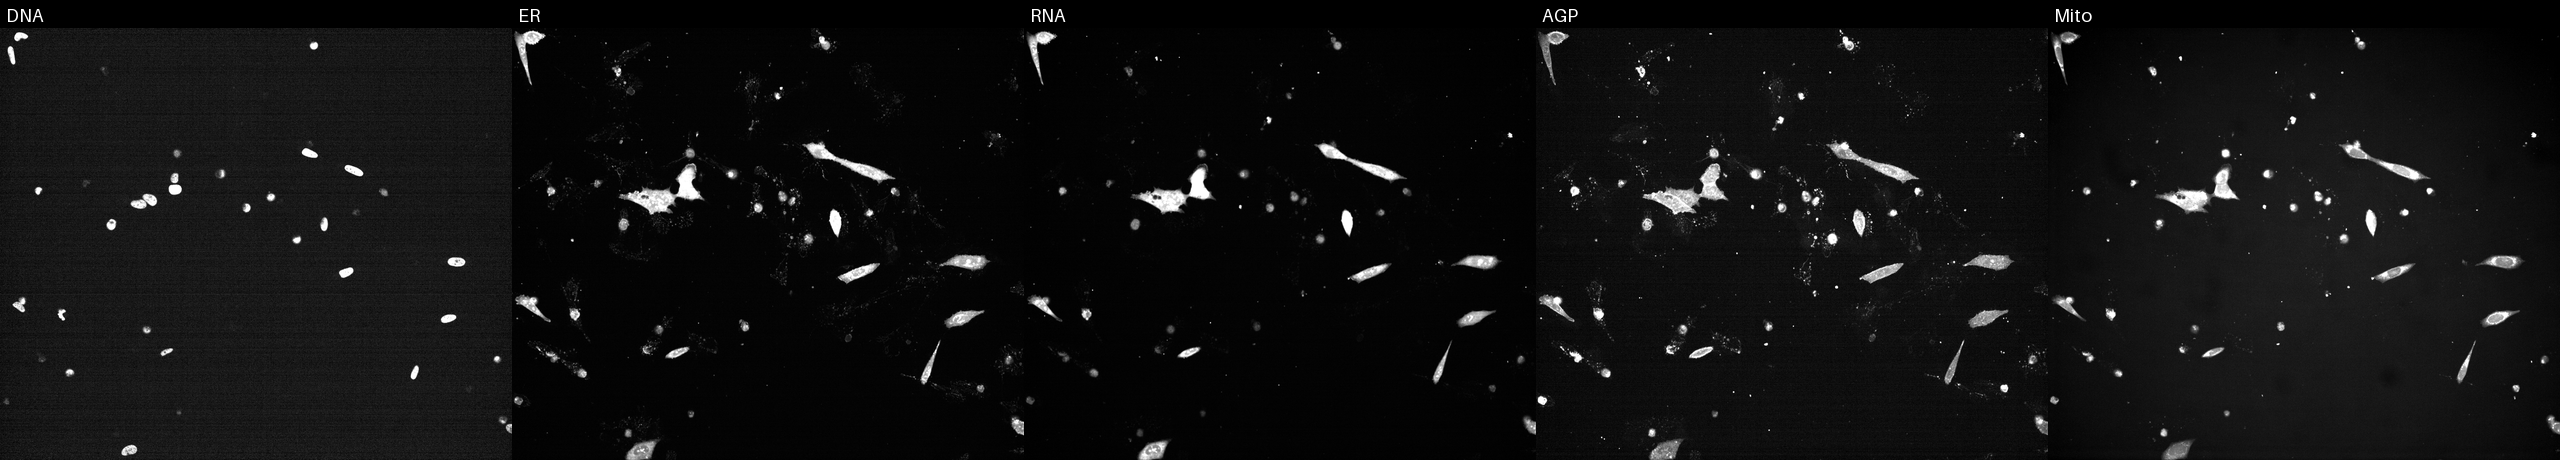
JUMP Cell Painting — TARGET2 plate. U2OS cells treated with a small-molecule compound (InChIKey SOOPLNPQGWJZHY-UHFFFAOYSA-N) (JUMP id JCP2022_084606). Panels show, left to right, Hoechst 33342, concanavalin A, SYTO 14, phalloidin and WGA, MitoTracker. Source 7, plate CP2-SC1-25, well L06.